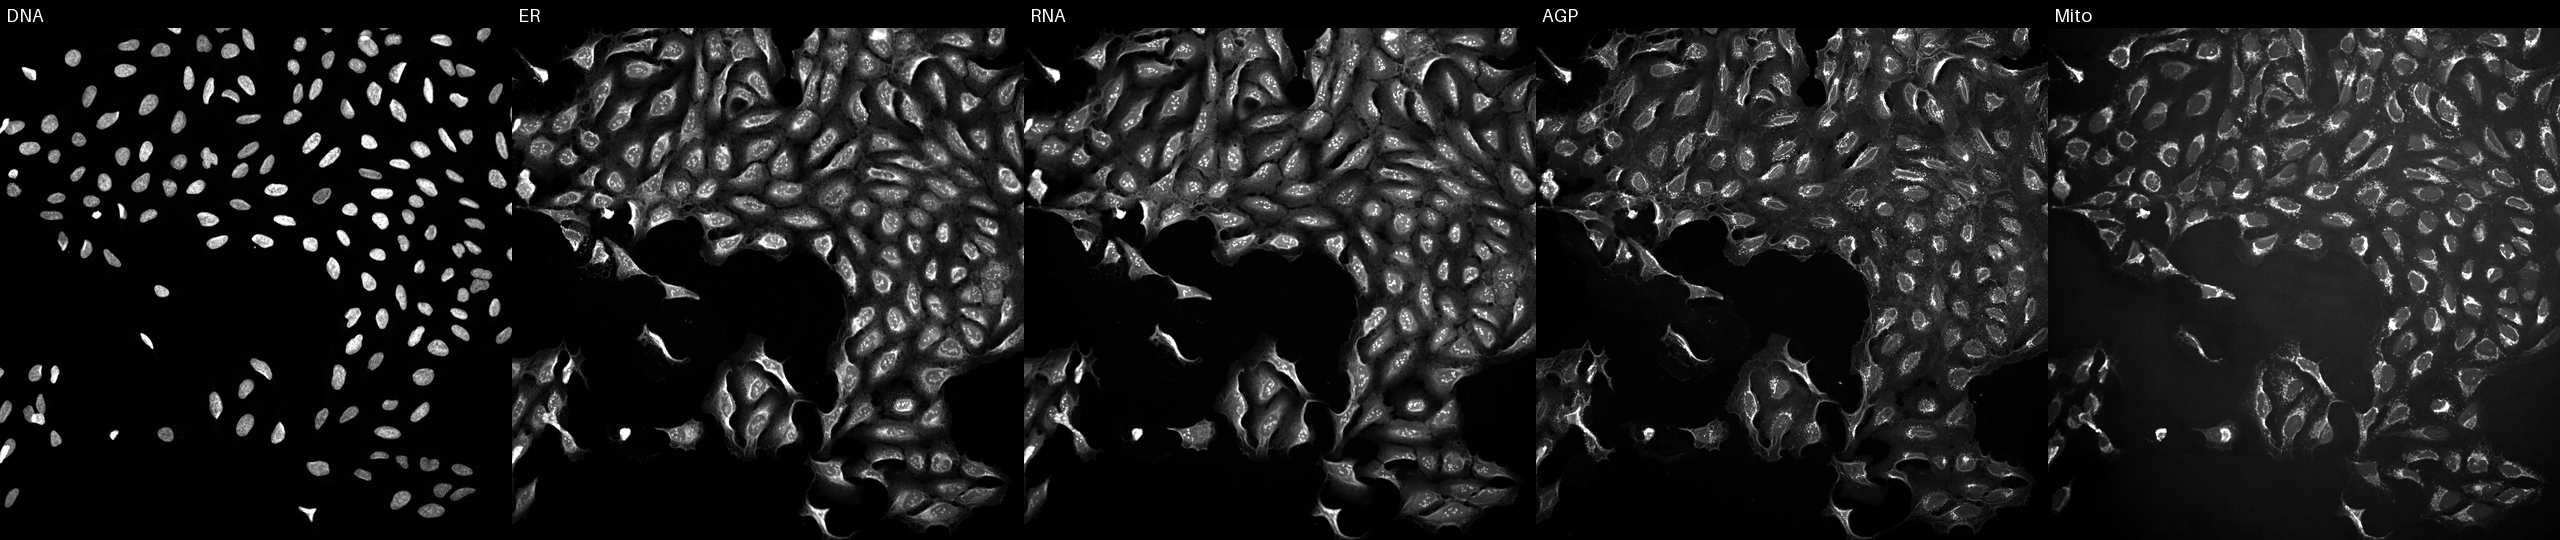
This image strip shows the five Cell Painting channels for a single field of U2OS cells treated with DMSO vehicle only (negative control) (JUMP id JCP2022_033924). From left to right: DNA, ER, RNA, AGP, and Mito.